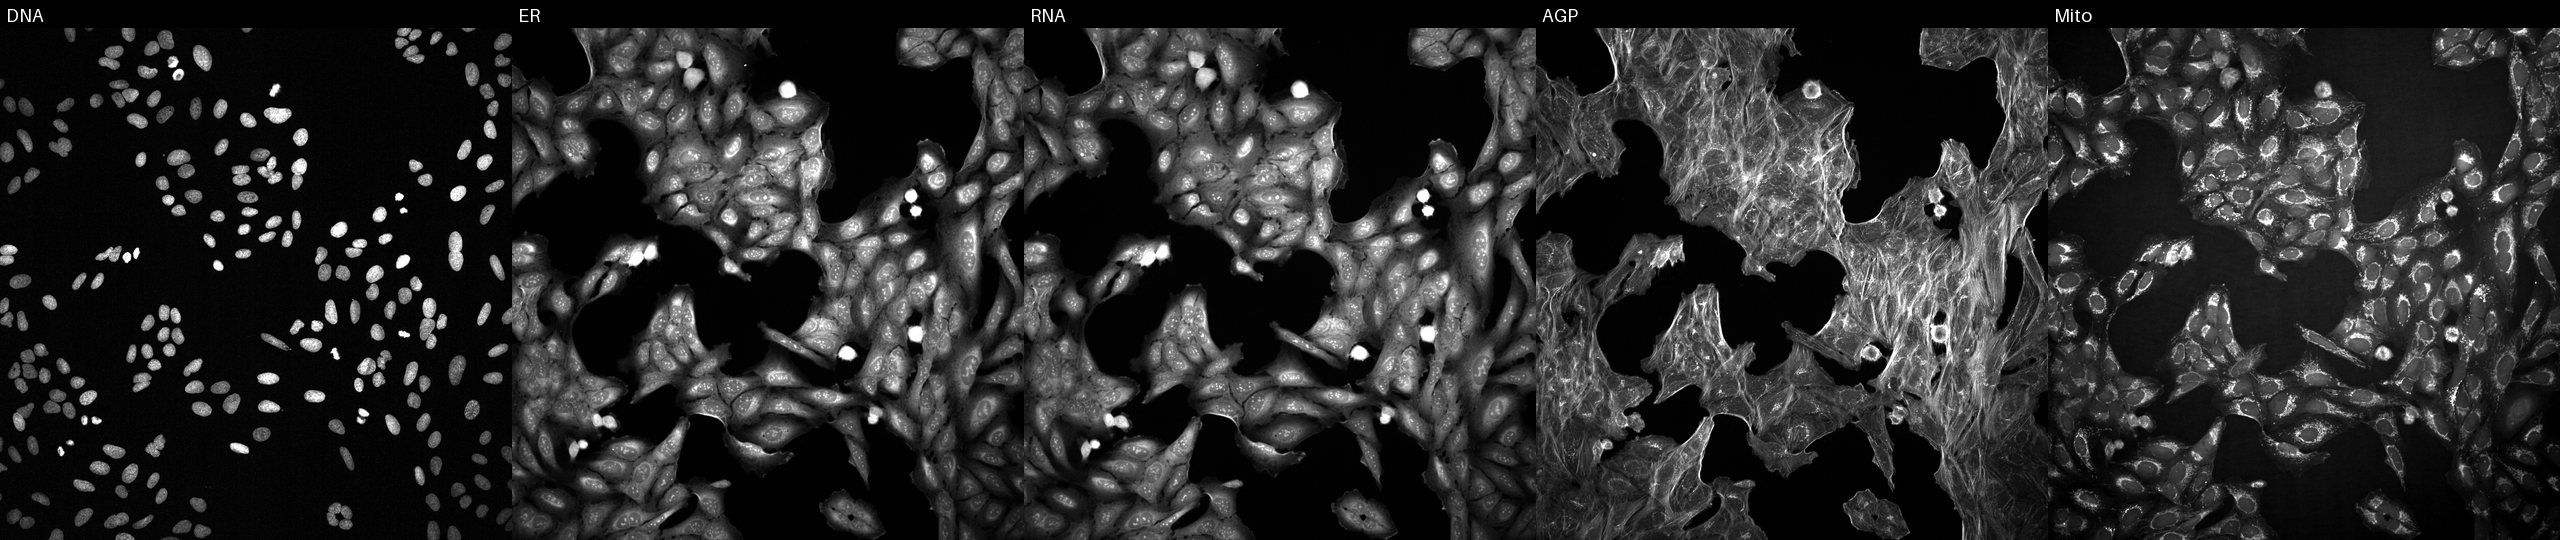
From left to right: DNA, ER, RNA, AGP, and Mito. U2OS osteosarcoma cells perturbed with a small-molecule compound [SMILES: COc1ccc2[nH]cc(C#N)c(=Nc3cccc(C)c3)c2c1] (JUMP id JCP2022_044024). Cell Painting assay, JUMP-CP dataset.